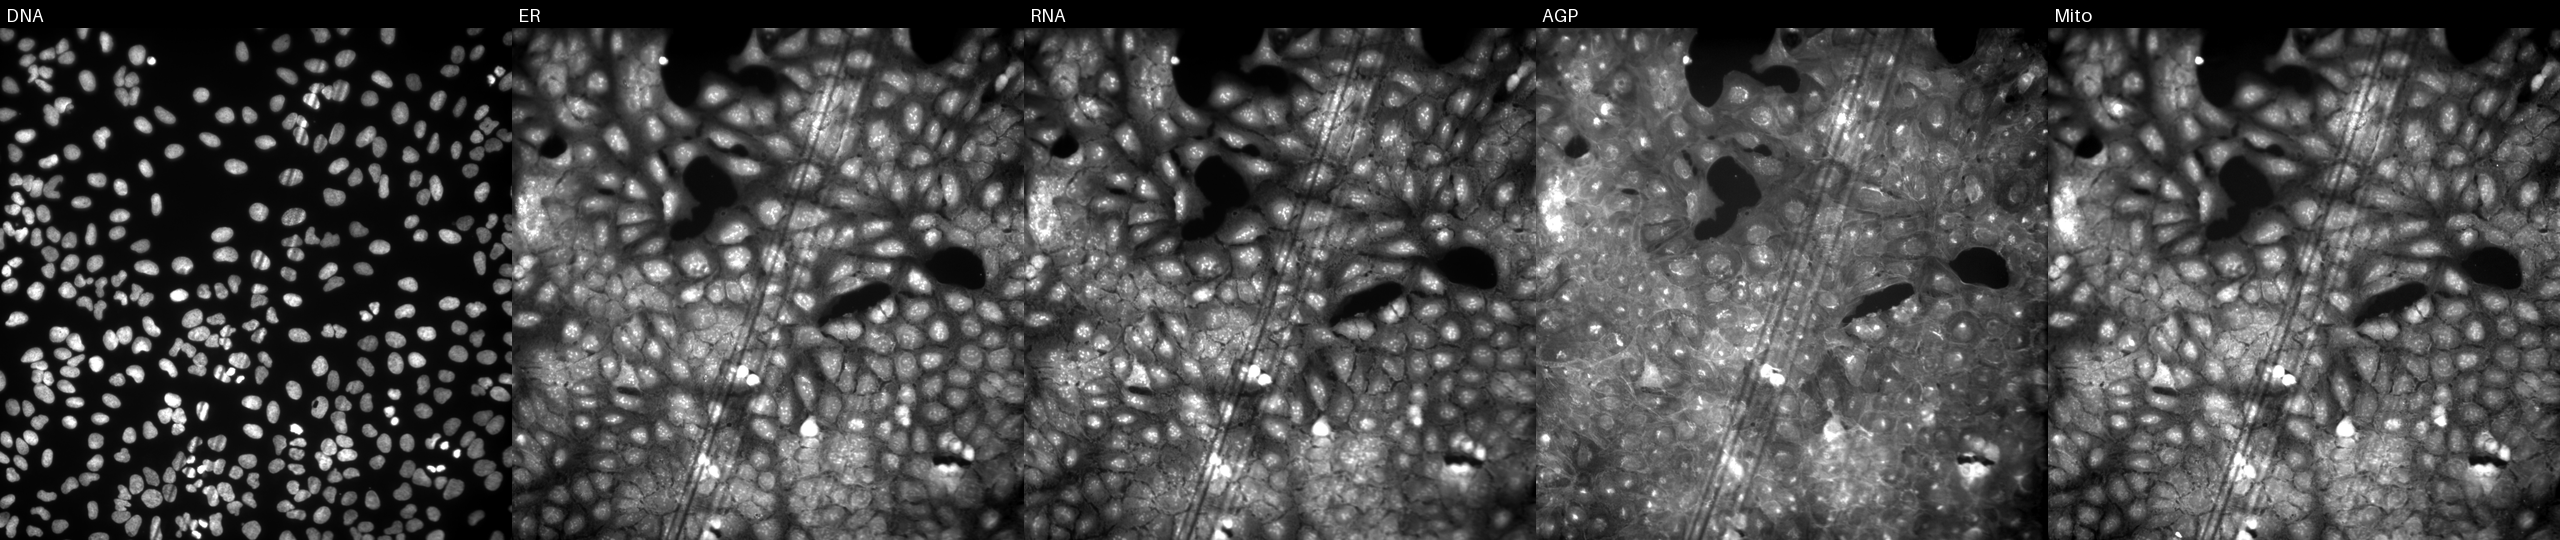
From left to right: DNA (nuclei); ER (endoplasmic reticulum); RNA (nucleoli and cytoplasmic RNA); AGP (actin cytoskeleton, Golgi, and plasma membrane); Mito (mitochondria). U2OS osteosarcoma cells treated with a small-molecule compound (InChIKey PWBTYTYWXPFAAK-UHFFFAOYSA-N). Cell Painting assay, JUMP-CP dataset. Source 9, plate GR00003381, well AE31.